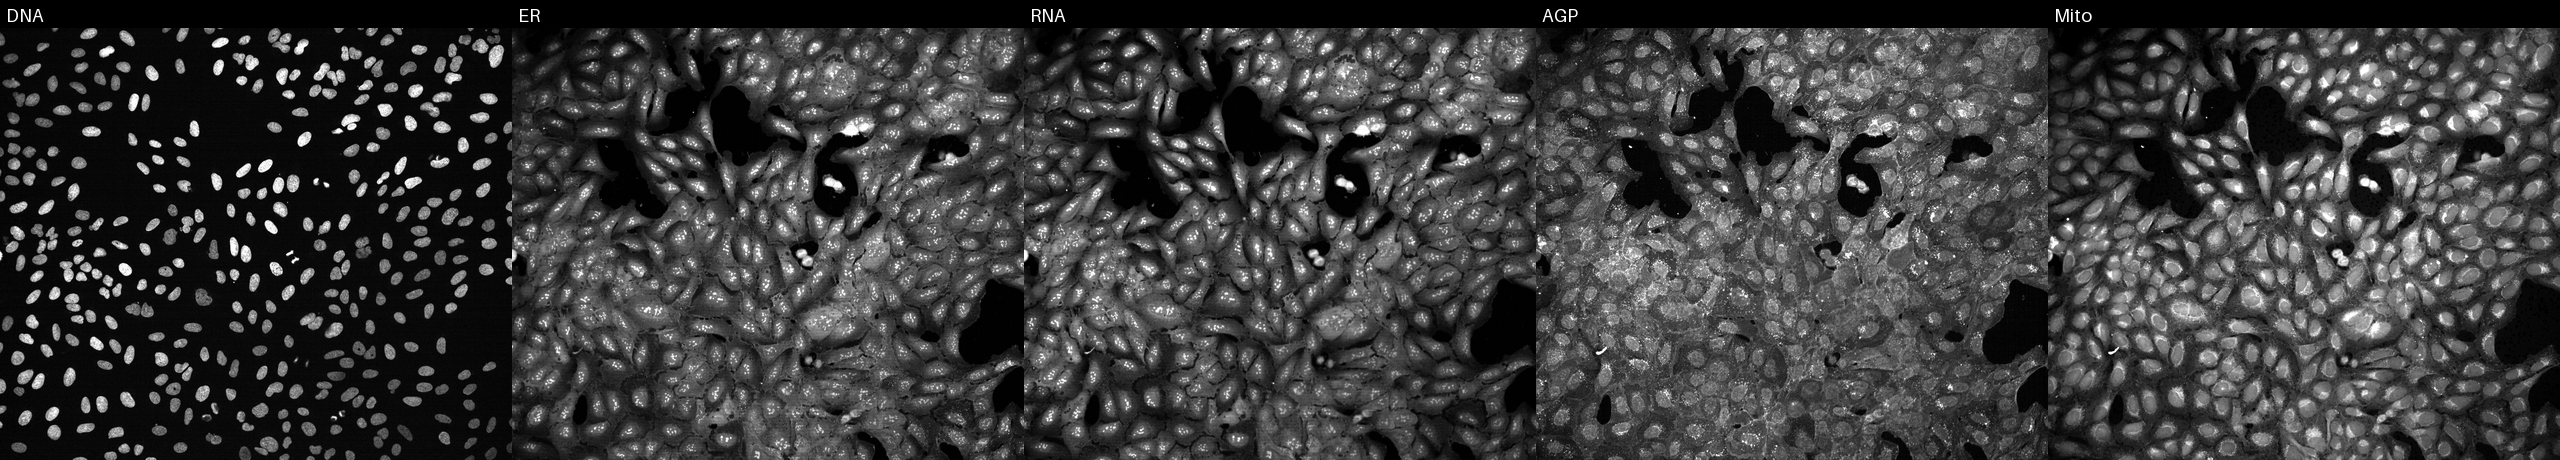
This image strip shows the five Cell Painting channels for a single field of U2OS cells treated with aloxistatin (positive-control compound) (JUMP id JCP2022_085227). The five panels, left to right, show Hoechst 33342, concanavalin A, SYTO 14, phalloidin and WGA, MitoTracker.